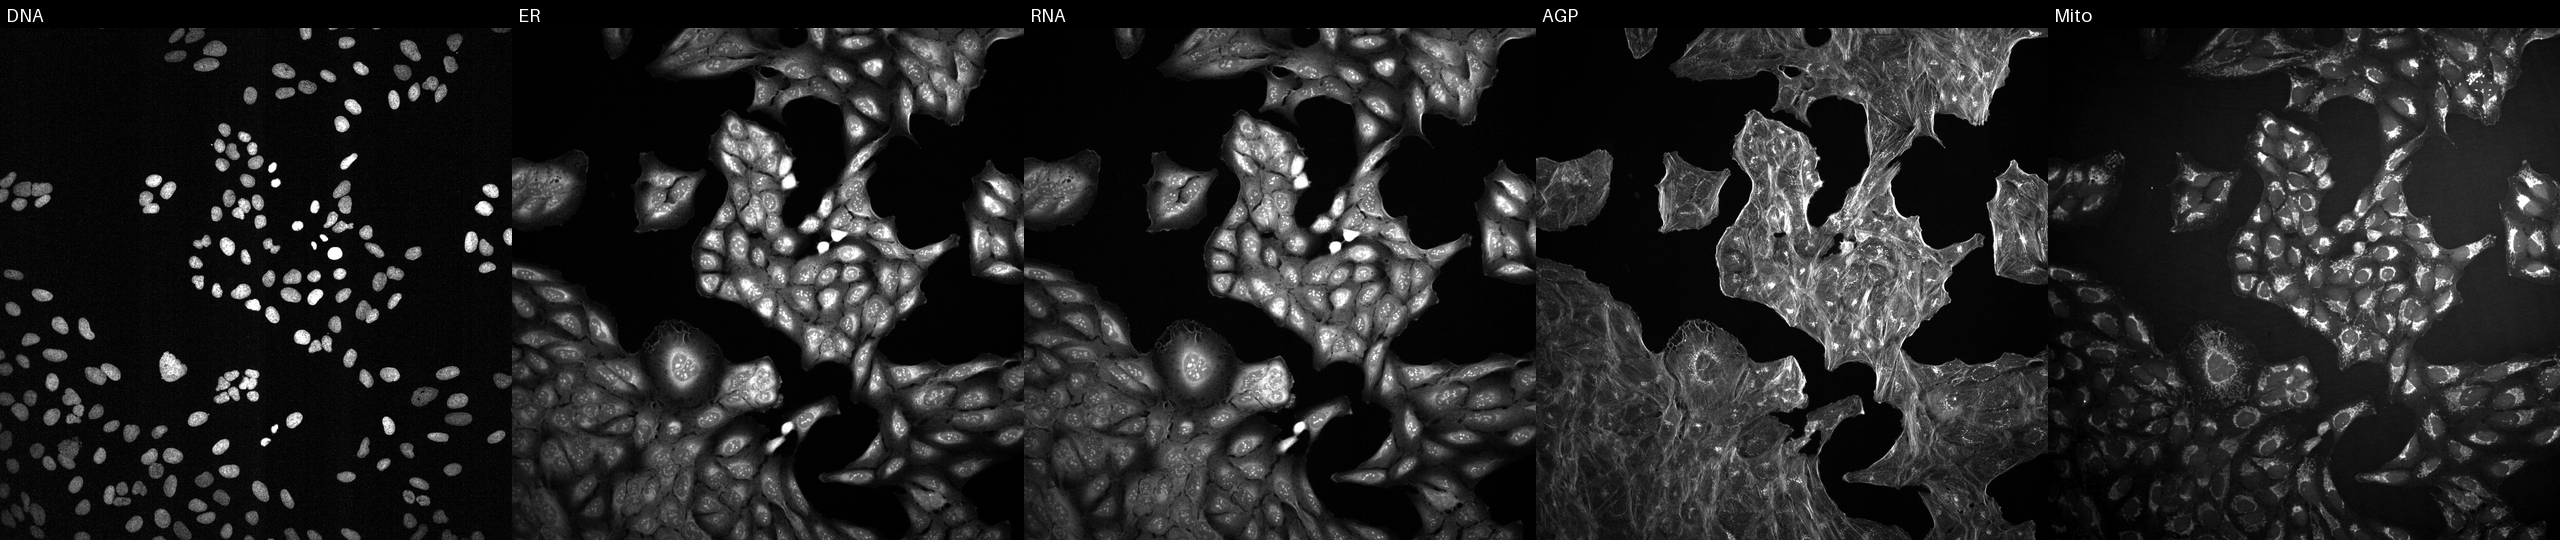
Five-channel Cell Painting image of U2OS cells perturbed with a small-molecule compound. The five panels, left to right, show DNA (nuclei); ER (endoplasmic reticulum); RNA (nucleoli and cytoplasmic RNA); AGP (actin cytoskeleton, Golgi, and plasma membrane); Mito (mitochondria). Source 2, plate 1053599503, well L02.